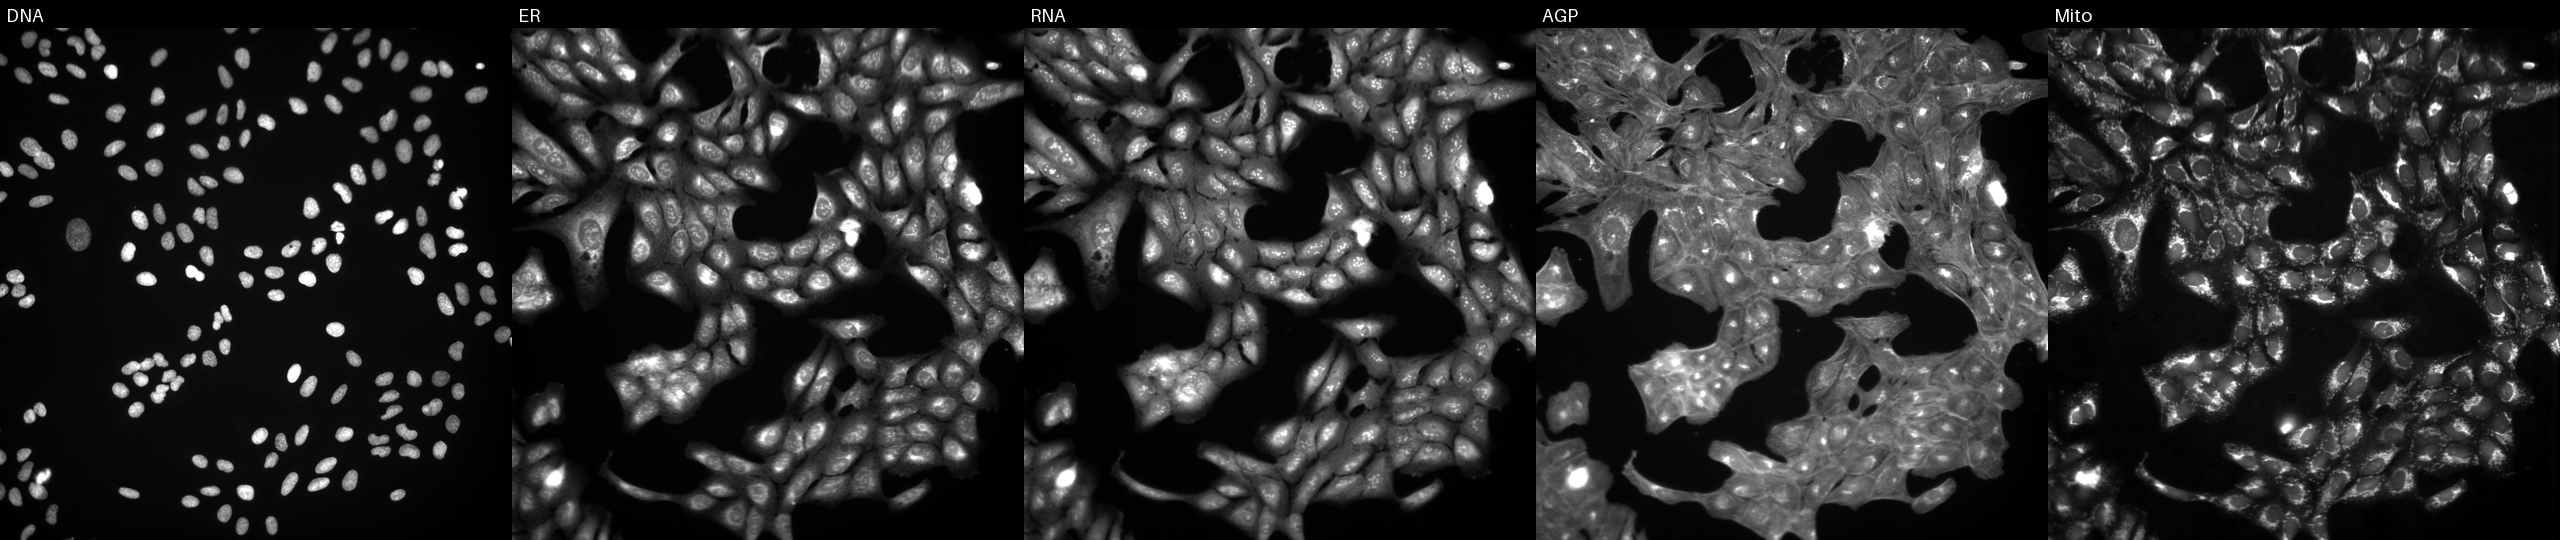
Five-channel Cell Painting image of U2OS cells in an empty control well (no perturbation). The five panels, left to right, show Hoechst 33342, concanavalin A, SYTO 14, phalloidin and WGA, MitoTracker. Source 3, plate BR5867b3, well A18.